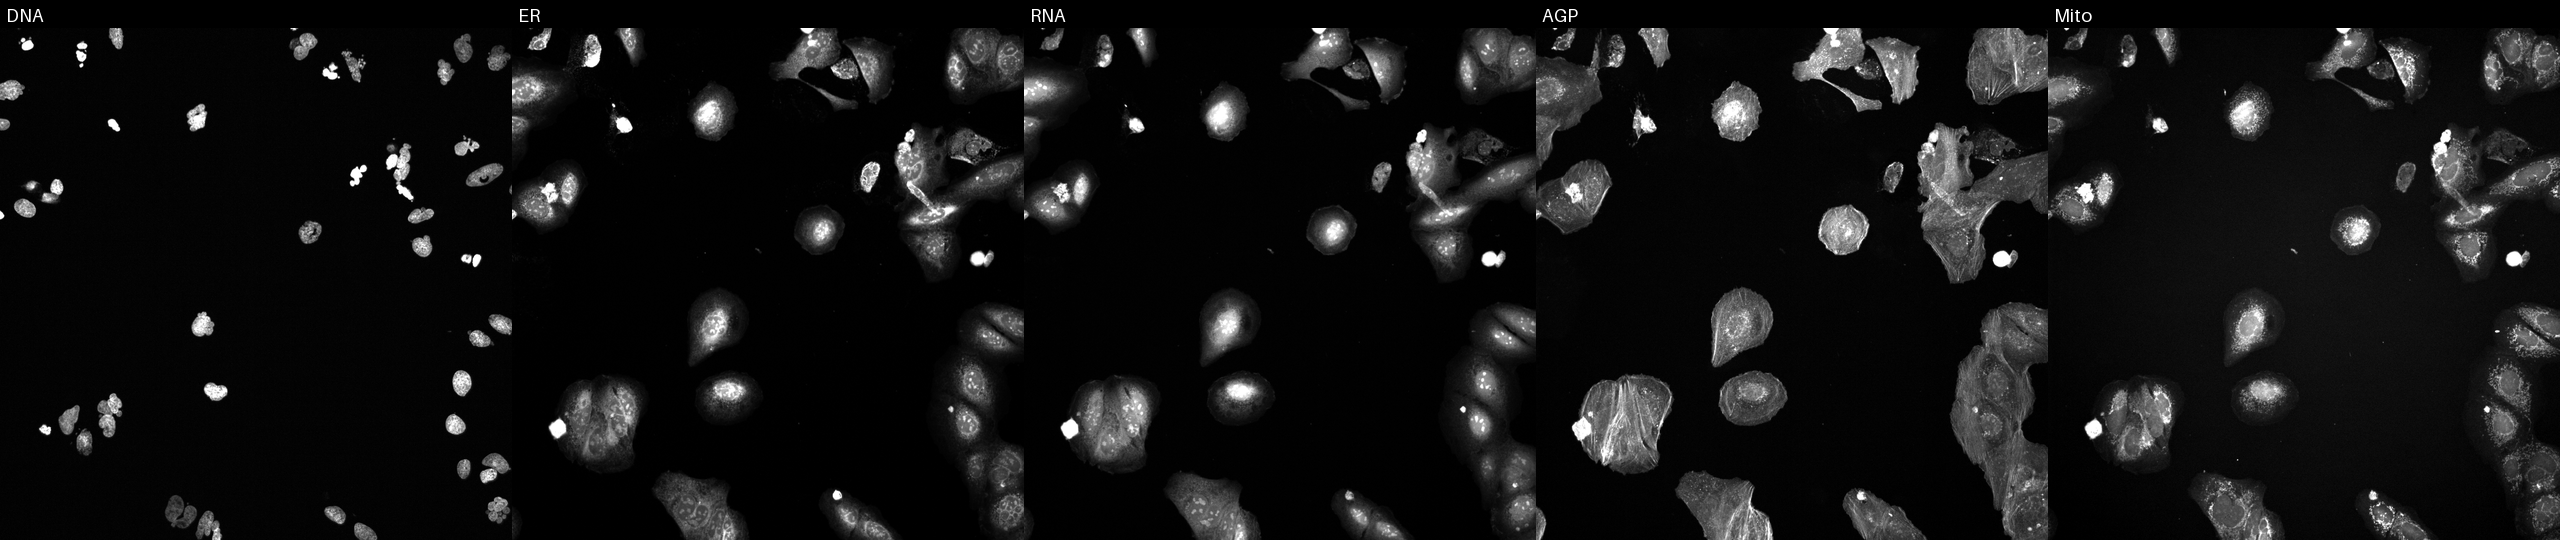
JUMP Cell Painting — TARGET2 plate. U2OS cells perturbed with a small-molecule compound (InChIKey CMYHZFCJPORPHY-UHFFFAOYSA-N) (JUMP id JCP2022_012198). Channels (left→right): DNA (nuclei); ER (endoplasmic reticulum); RNA (nucleoli and cytoplasmic RNA); AGP (actin cytoskeleton, Golgi, and plasma membrane); Mito (mitochondria).